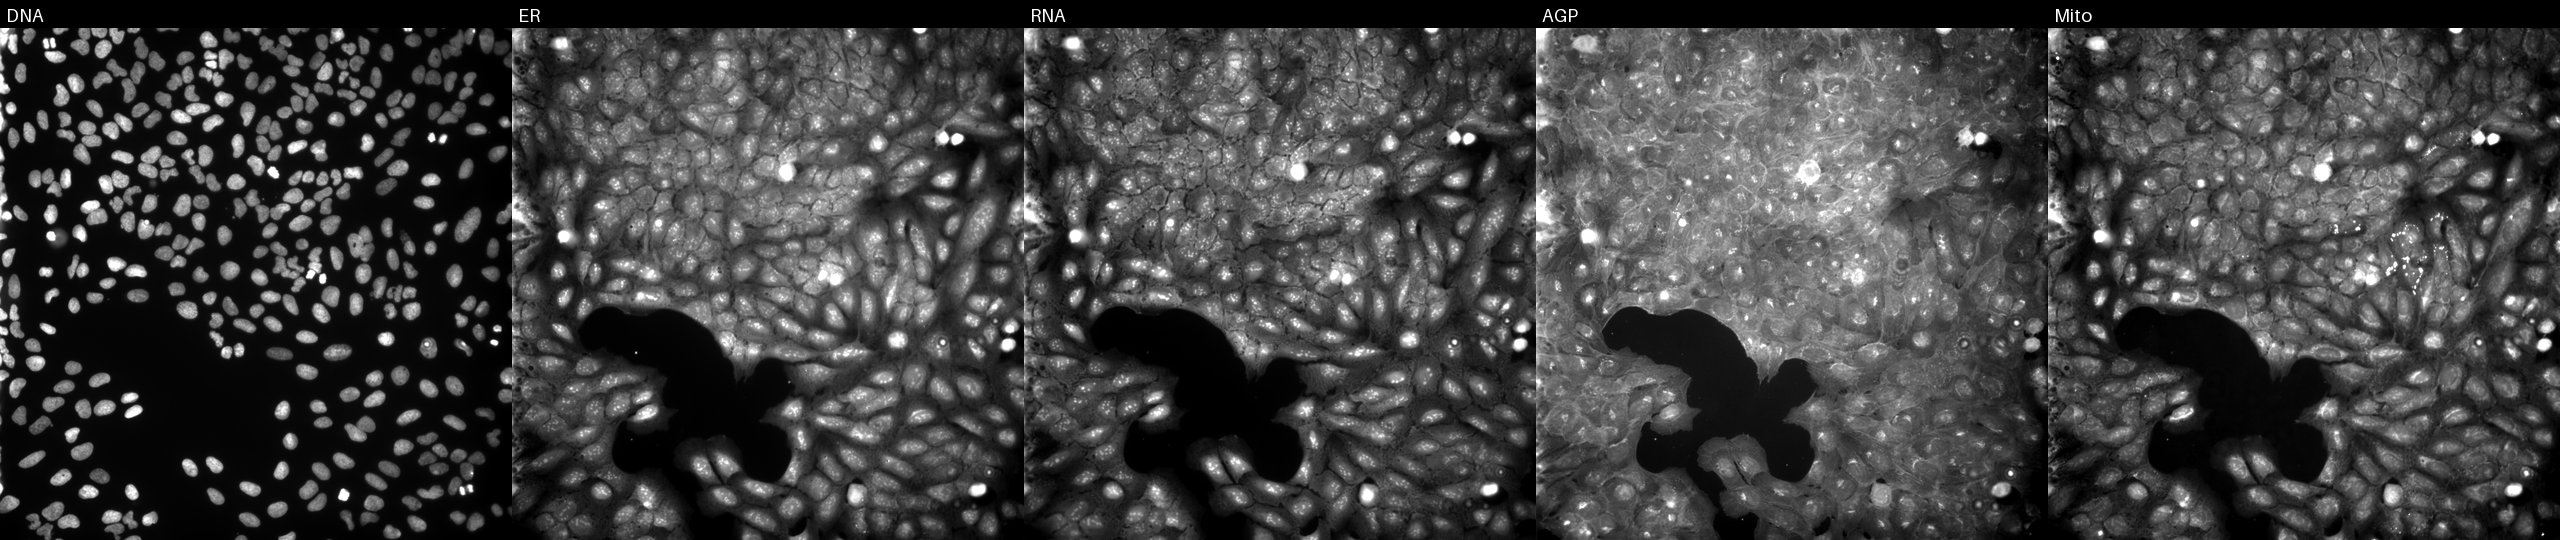
High-content fluorescence microscopy (Cell Painting). Cell line: U2OS. Perturbation: perturbed with a small-molecule compound (InChIKey NCWOUEADXVRVBO-UHFFFAOYSA-N). From left to right: Hoechst 33342, concanavalin A, SYTO 14, phalloidin and WGA, MitoTracker.